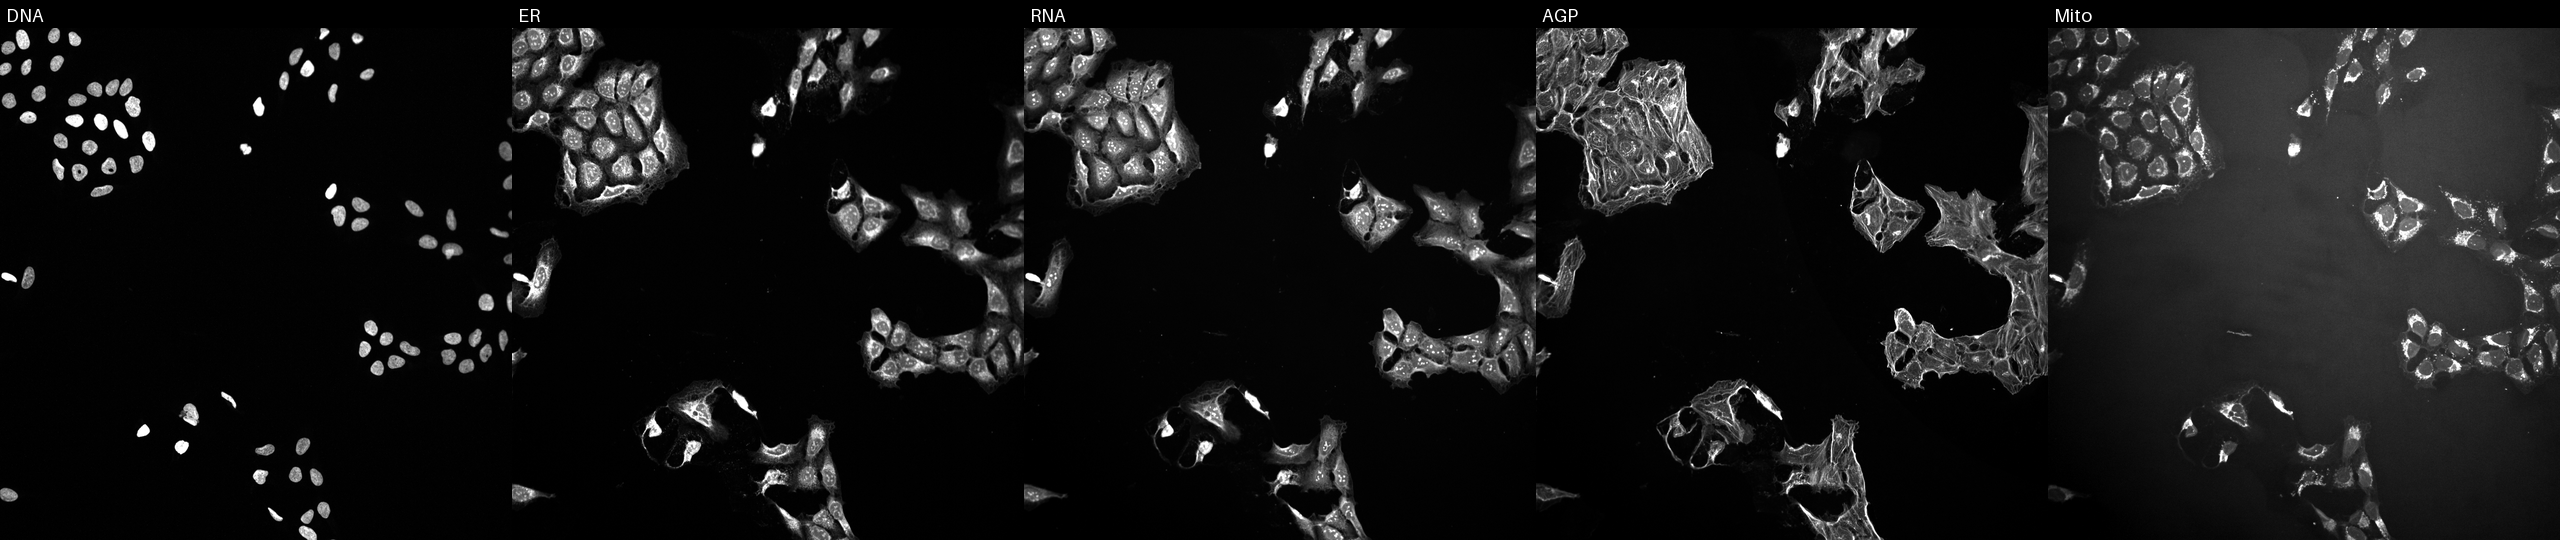
Five-channel Cell Painting image of U2OS cells exposed to a small-molecule compound (InChIKey XQYASZNUFDVMFH-UHFFFAOYSA-N) [SMILES: CC1CN(Cc2ccc(F)cc2)CCN1C(=O)COc1ccc(Cl)cc1NC(N)=O]. Panels show, left to right, DNA, ER, RNA, AGP, and Mito. Source 10, plate Dest210727-153003, well C01.